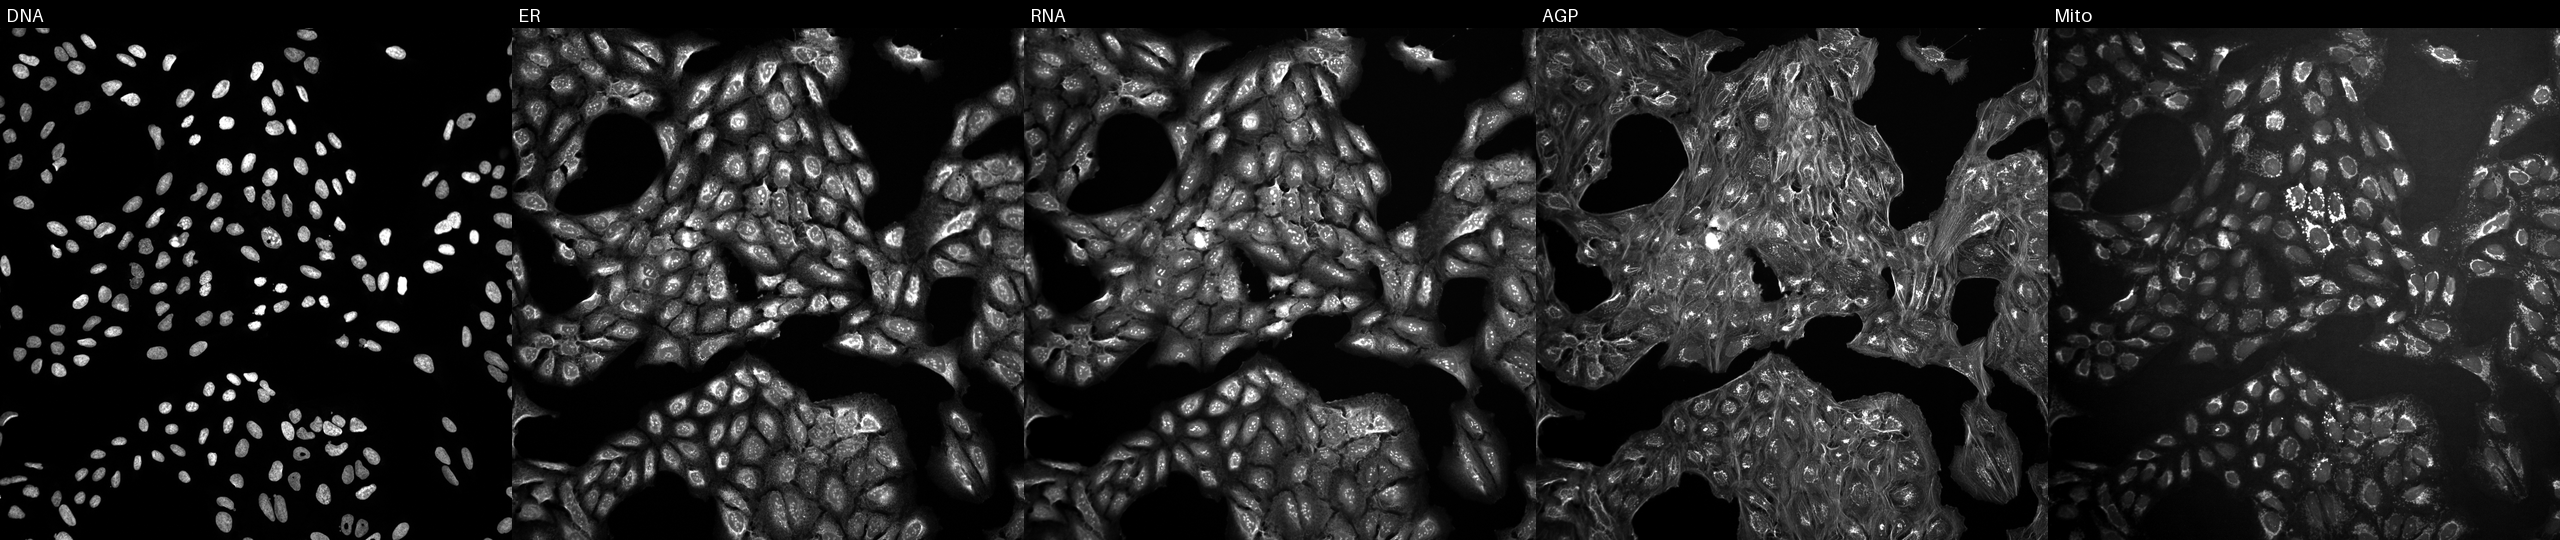
U2OS cells, Cell Painting assay, in an empty control well (no perturbation). Panels show, left to right, DNA, ER, RNA, AGP, and Mito. Each panel is percentile-stretched 16-bit fluorescence.